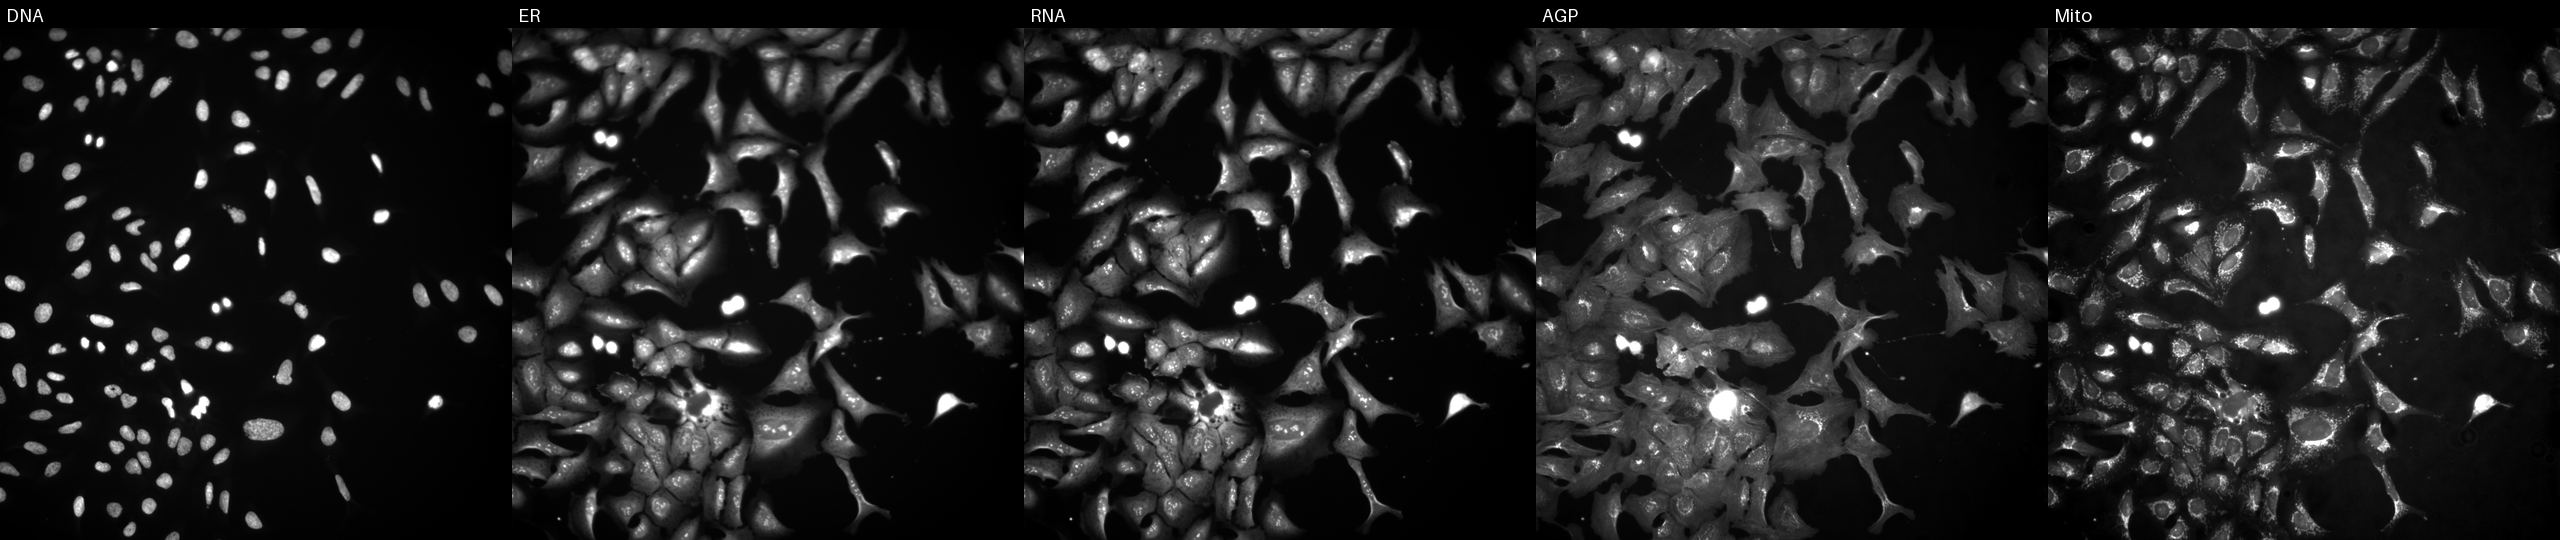
Channels (left→right): DNA, ER, RNA, AGP, and Mito. U2OS osteosarcoma cells overexpressing DIDO1 via ORF transduction. Cell Painting assay, JUMP-CP dataset. Source 4, plate BR00117035, well E14.